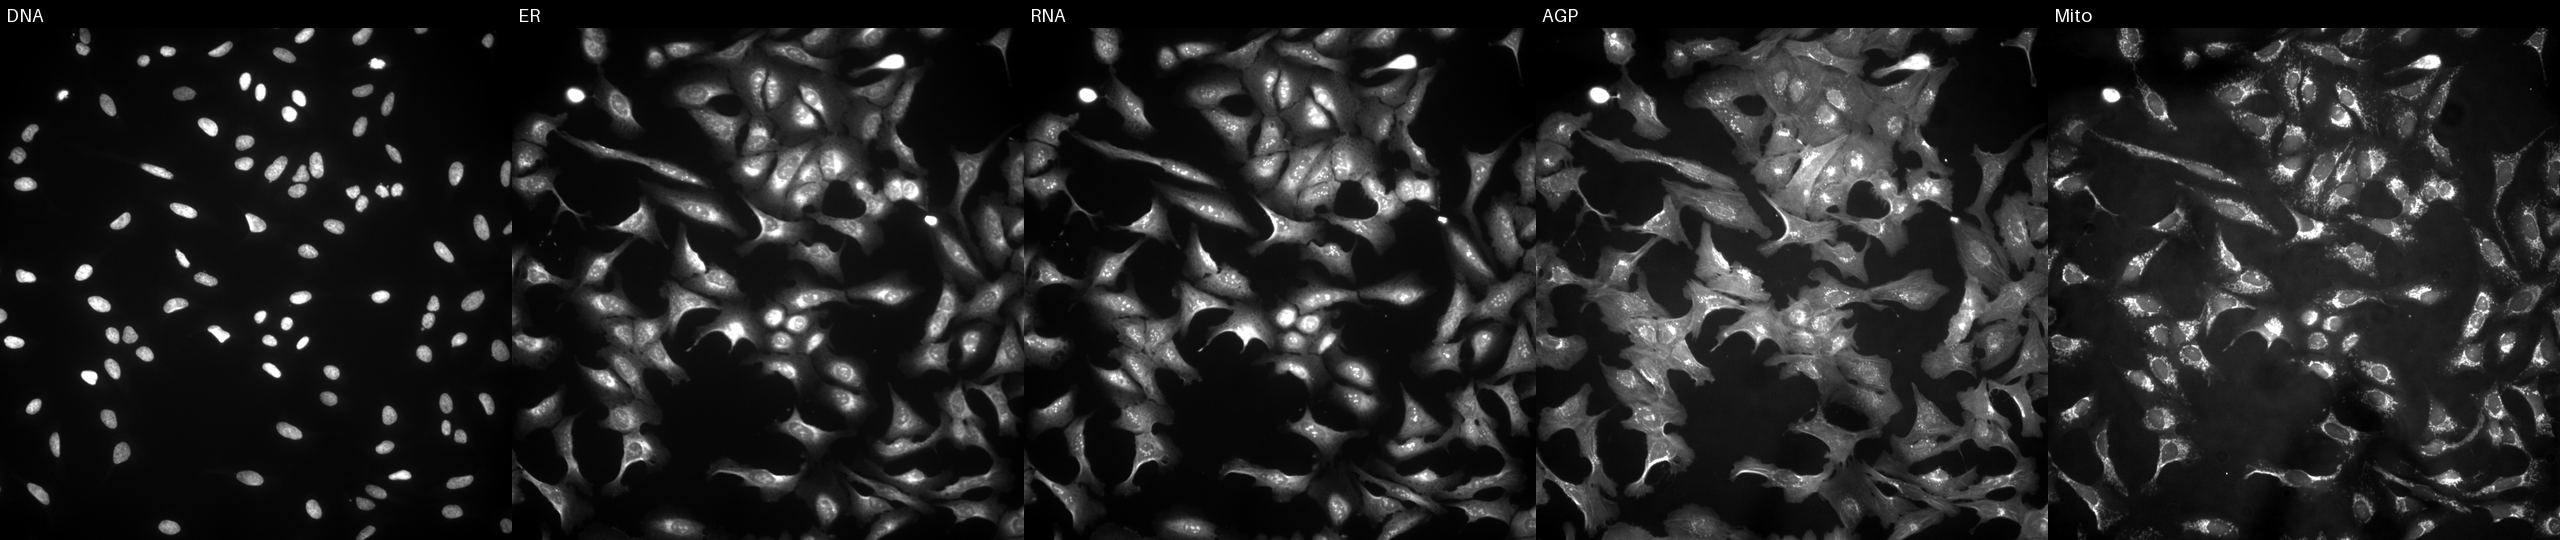
High-content fluorescence microscopy (Cell Painting). Cell line: U2OS. Perturbation: transduced with an ORF construct for SF3B4 (JUMP id JCP2022_902225). The five panels, left to right, show DNA, ER, RNA, AGP, and Mito.